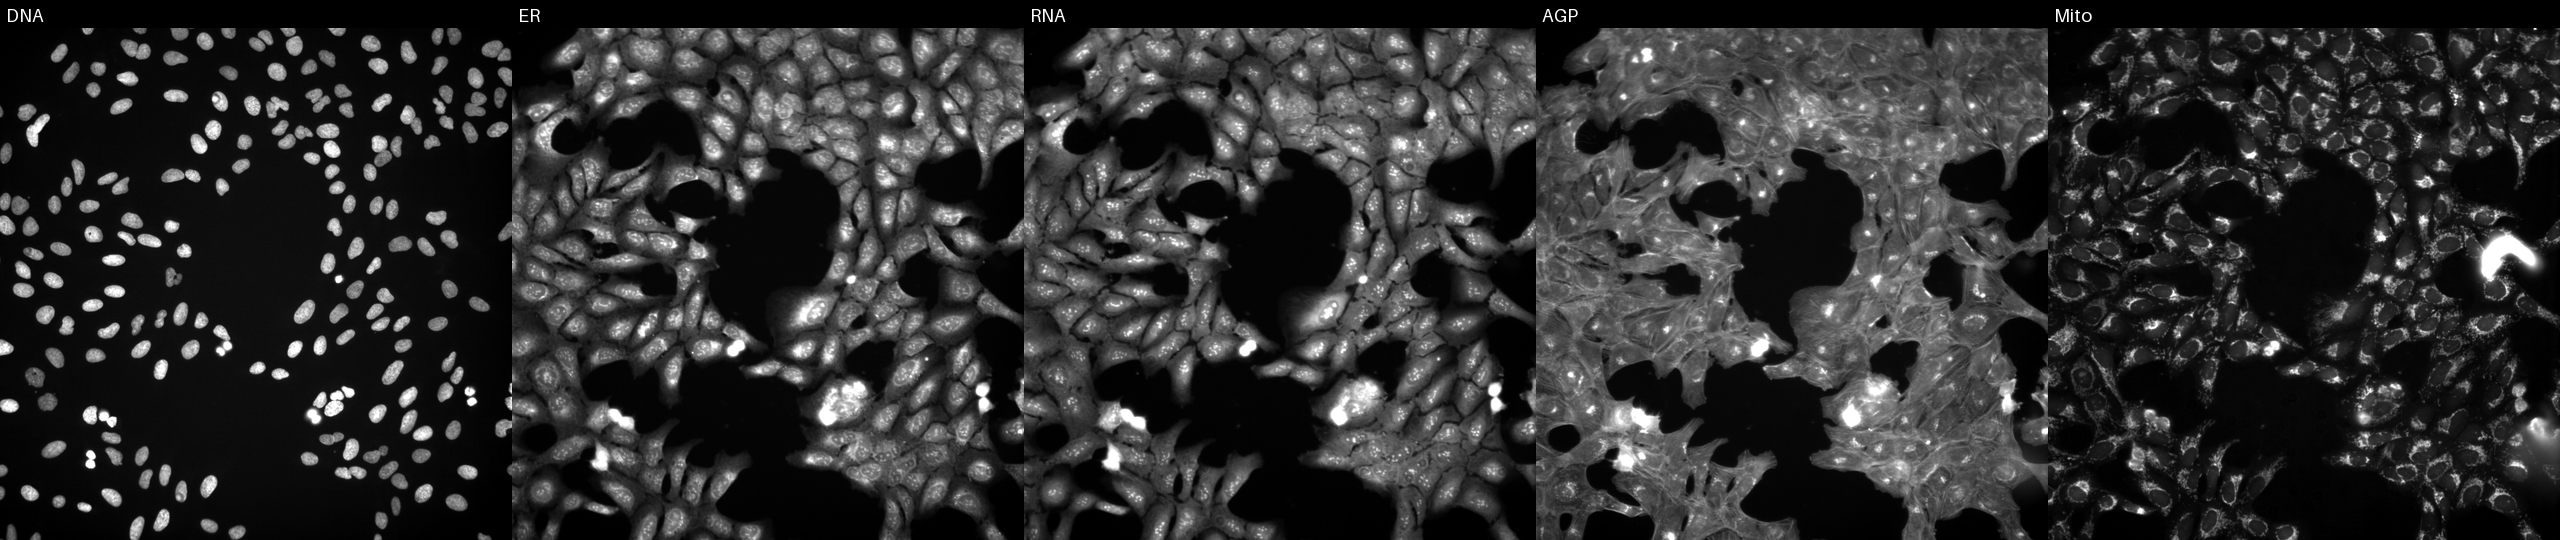
U2OS cells, Cell Painting assay, exposed to a small-molecule compound (InChIKey XDJCLCLBSGGNKS-UHFFFAOYSA-N). Channels (left→right): DNA, ER, RNA, AGP, and Mito. Each panel is percentile-stretched 16-bit fluorescence. Source 3, plate JCPQC051, well H13.